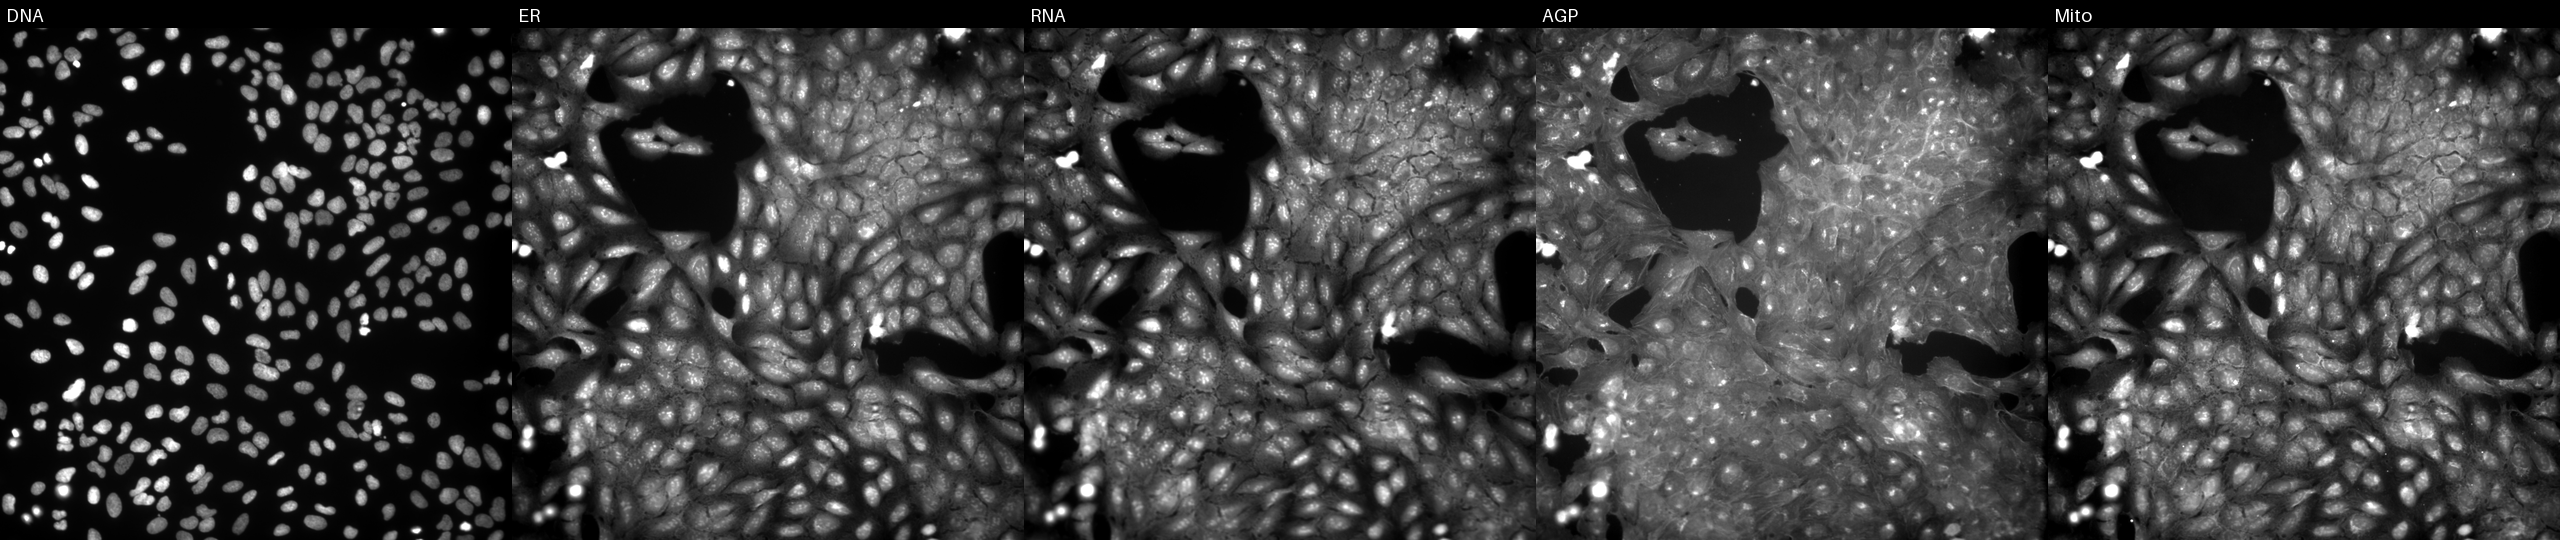
This image strip shows the five Cell Painting channels for a single field of U2OS cells treated with DMSO vehicle only (negative control). Channels (left→right): Hoechst 33342, concanavalin A, SYTO 14, phalloidin and WGA, MitoTracker.